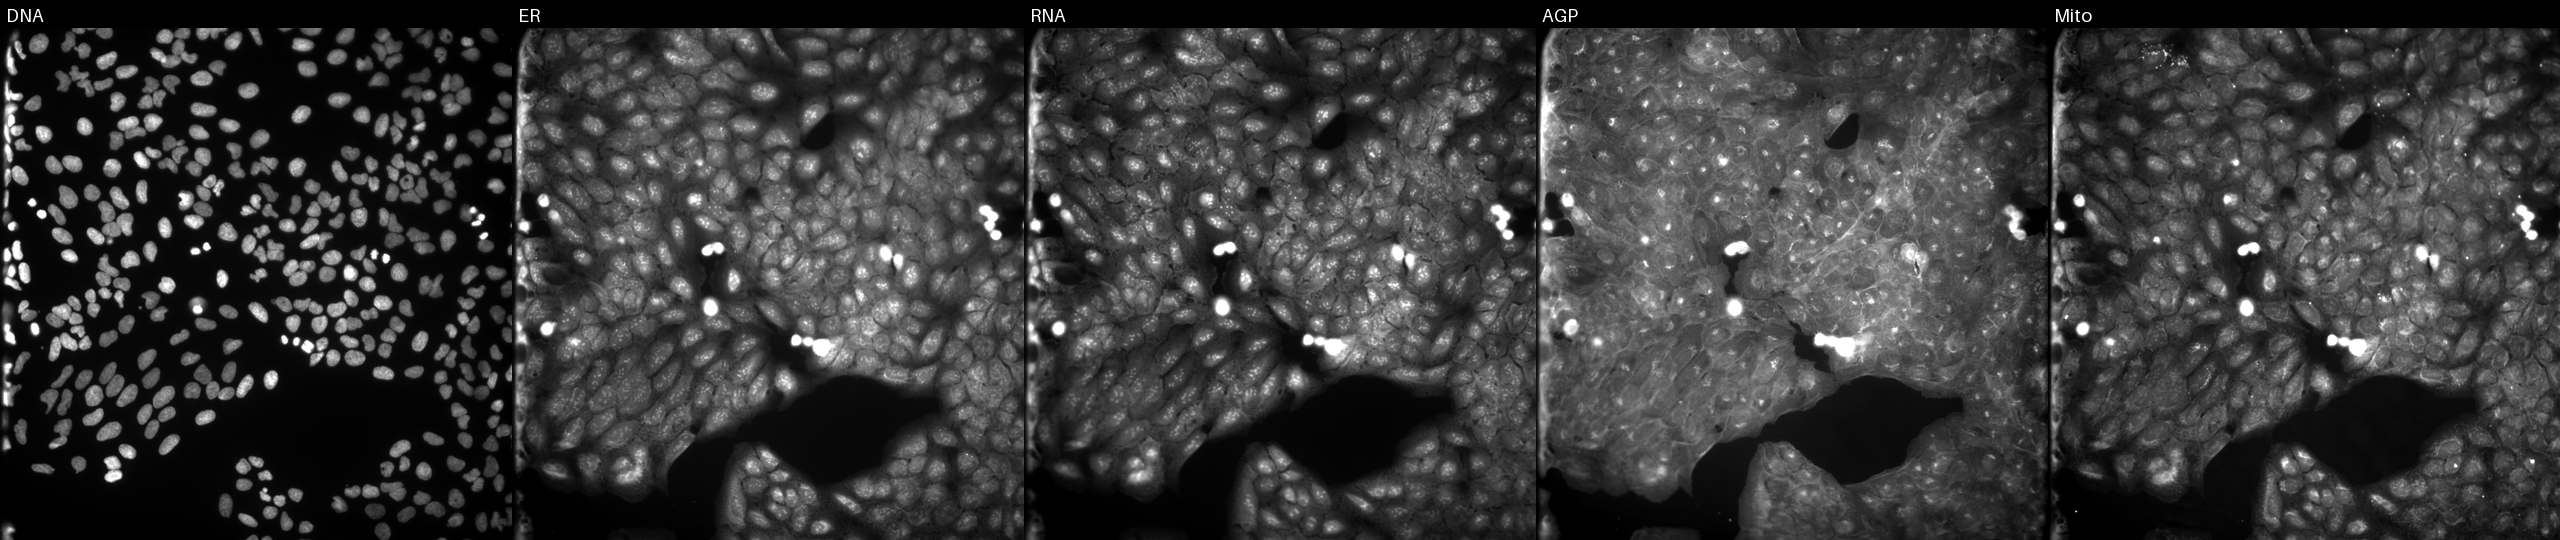
High-content fluorescence microscopy (Cell Painting). Cell line: U2OS. Perturbation: exposed to a small-molecule compound (InChIKey UUDLUCKIEGFRRV-UHFFFAOYSA-N) (JUMP id JCP2022_091588). Panels show, left to right, DNA, ER, RNA, AGP, and Mito. Source 9, plate GR00003382, well V12.